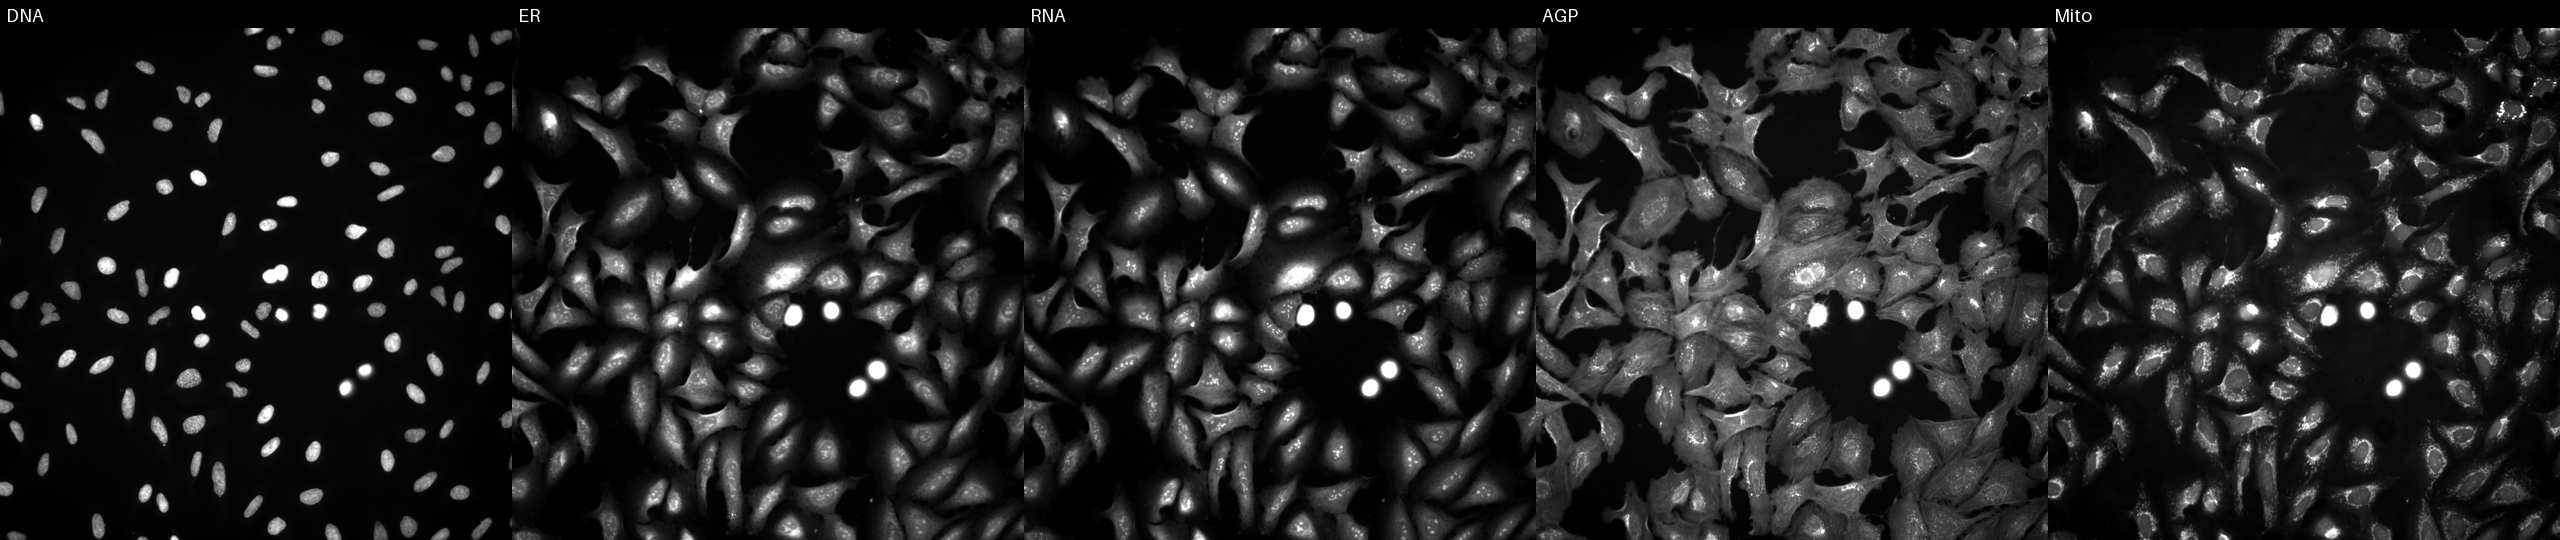
JUMP Cell Painting — ORF plate. U2OS cells expressing eGFP (ORF positive control). From left to right: Hoechst 33342, concanavalin A, SYTO 14, phalloidin and WGA, MitoTracker. Source 4, plate BR00123945, well P20.